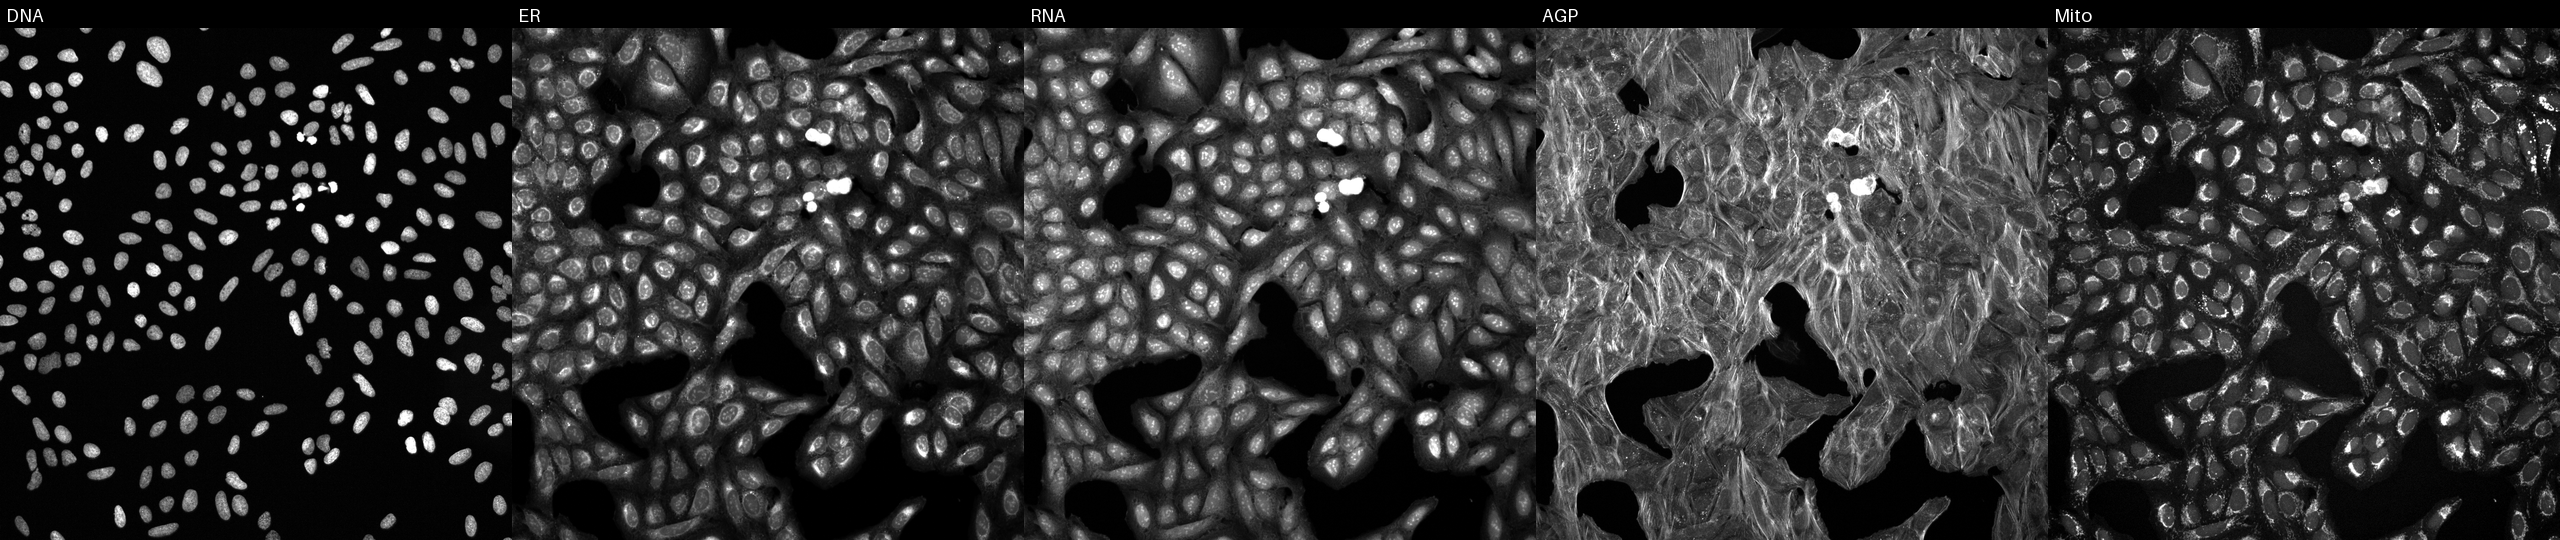
U2OS cells, Cell Painting assay, perturbed with a small-molecule compound (InChIKey YULUCECVQOCQFQ-UHFFFAOYSA-N). Panels show, left to right, DNA, ER, RNA, AGP, and Mito. Each panel is percentile-stretched 16-bit fluorescence.